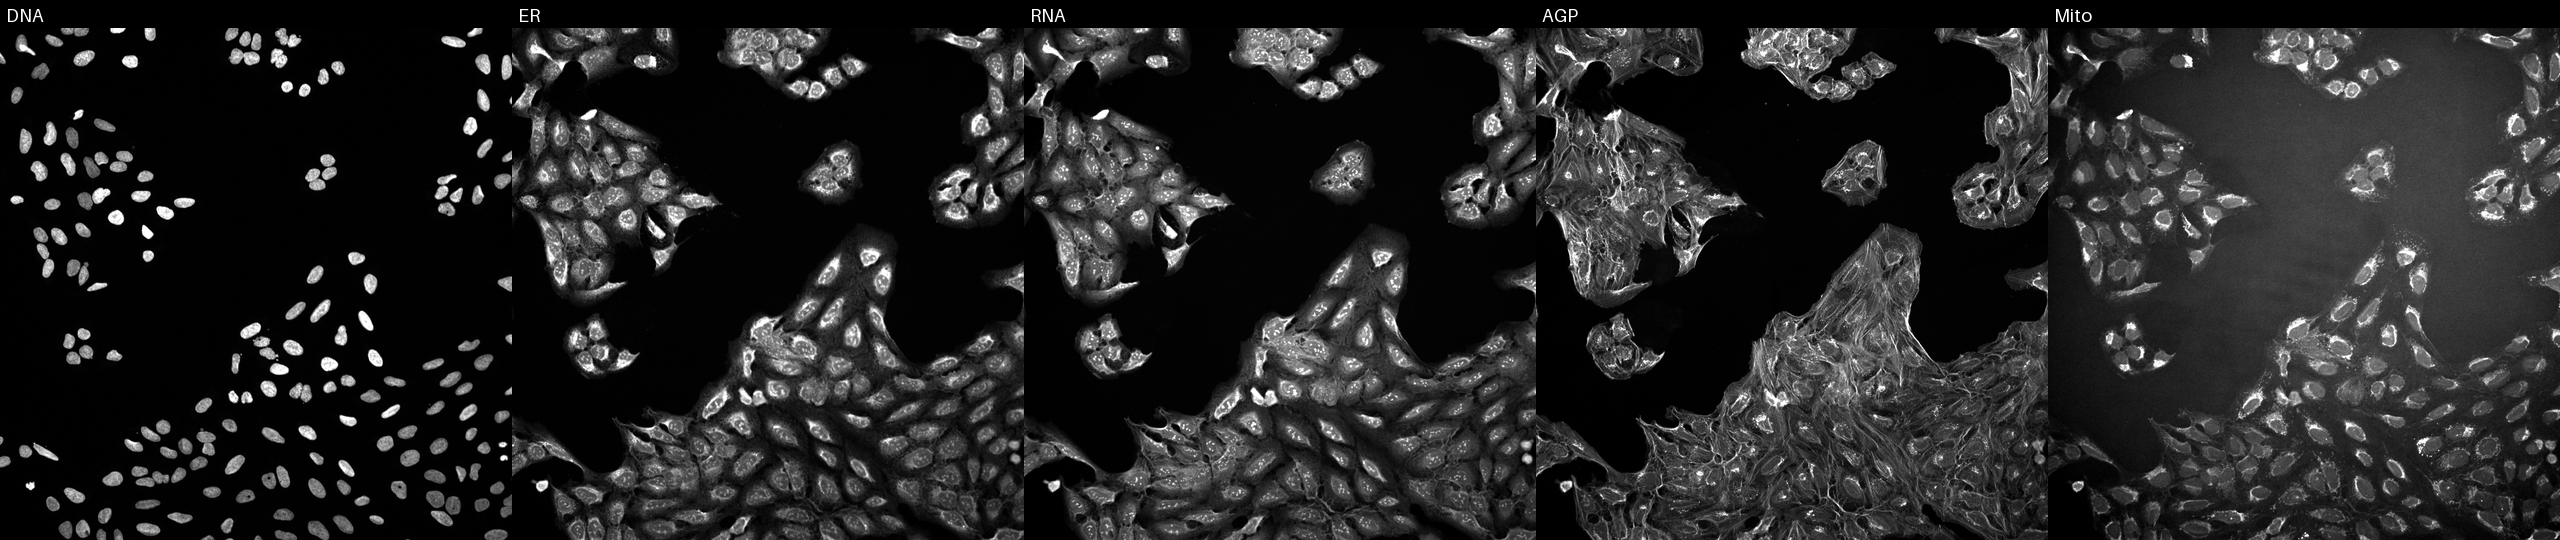
High-content fluorescence microscopy (Cell Painting). Cell line: U2OS. Perturbation: perturbed with a small-molecule compound. From left to right: DNA (nuclei); ER (endoplasmic reticulum); RNA (nucleoli and cytoplasmic RNA); AGP (actin cytoskeleton, Golgi, and plasma membrane); Mito (mitochondria).